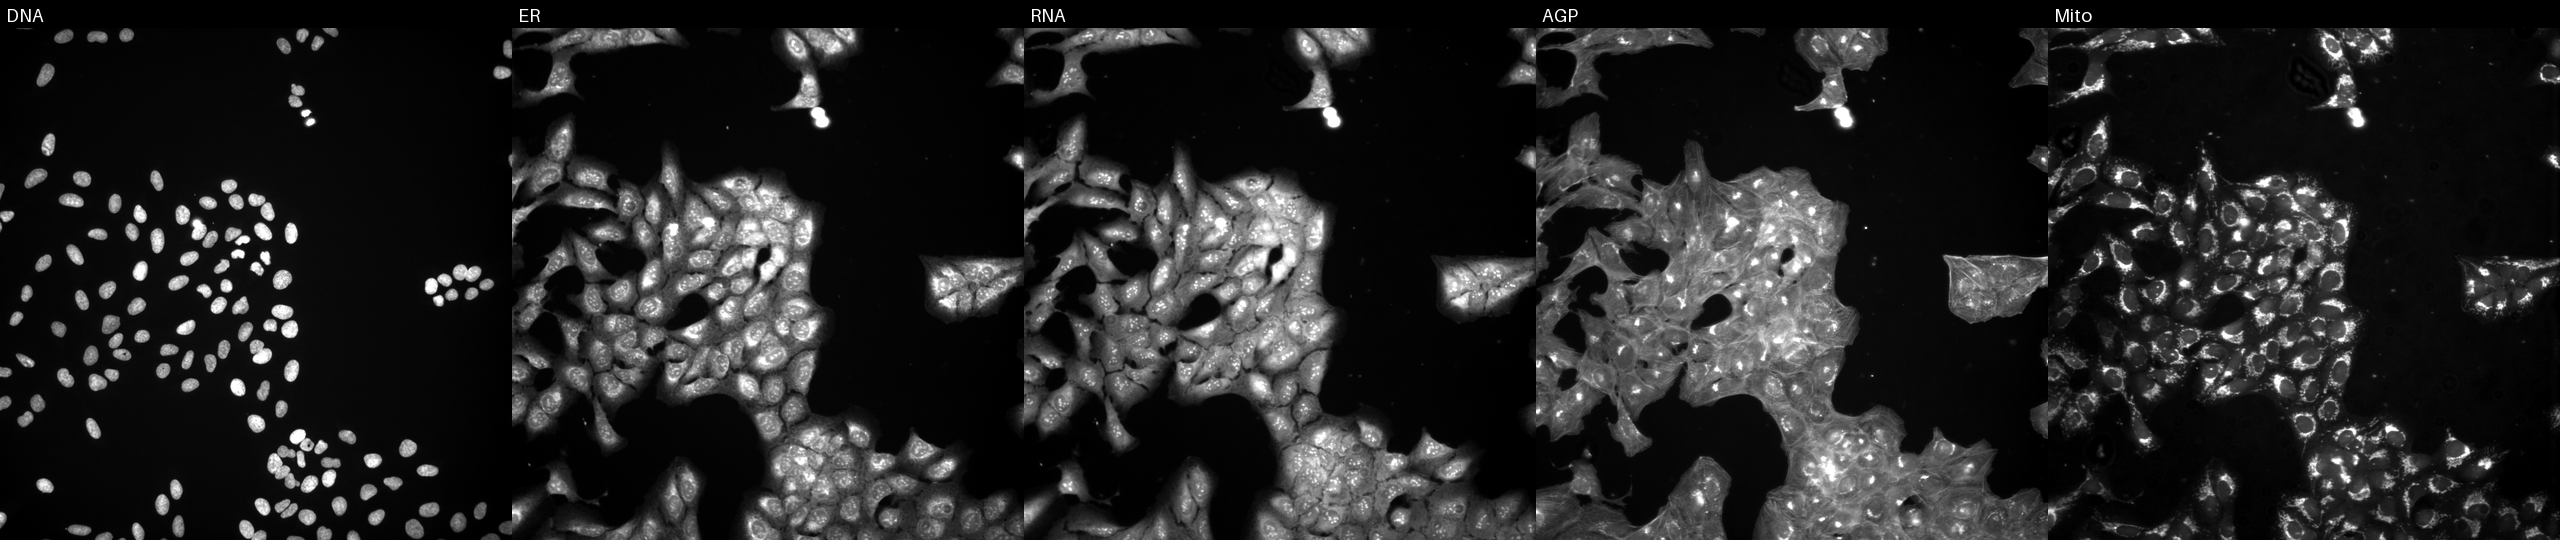
JUMP Cell Painting — COMPOUND plate. U2OS cells treated with a small-molecule compound (InChIKey OCTNVGXWKSNGIH-UHFFFAOYSA-N) (JUMP id JCP2022_062962). The five panels, left to right, show DNA, ER, RNA, AGP, and Mito. Source 3, plate BR5867a3, well O16.